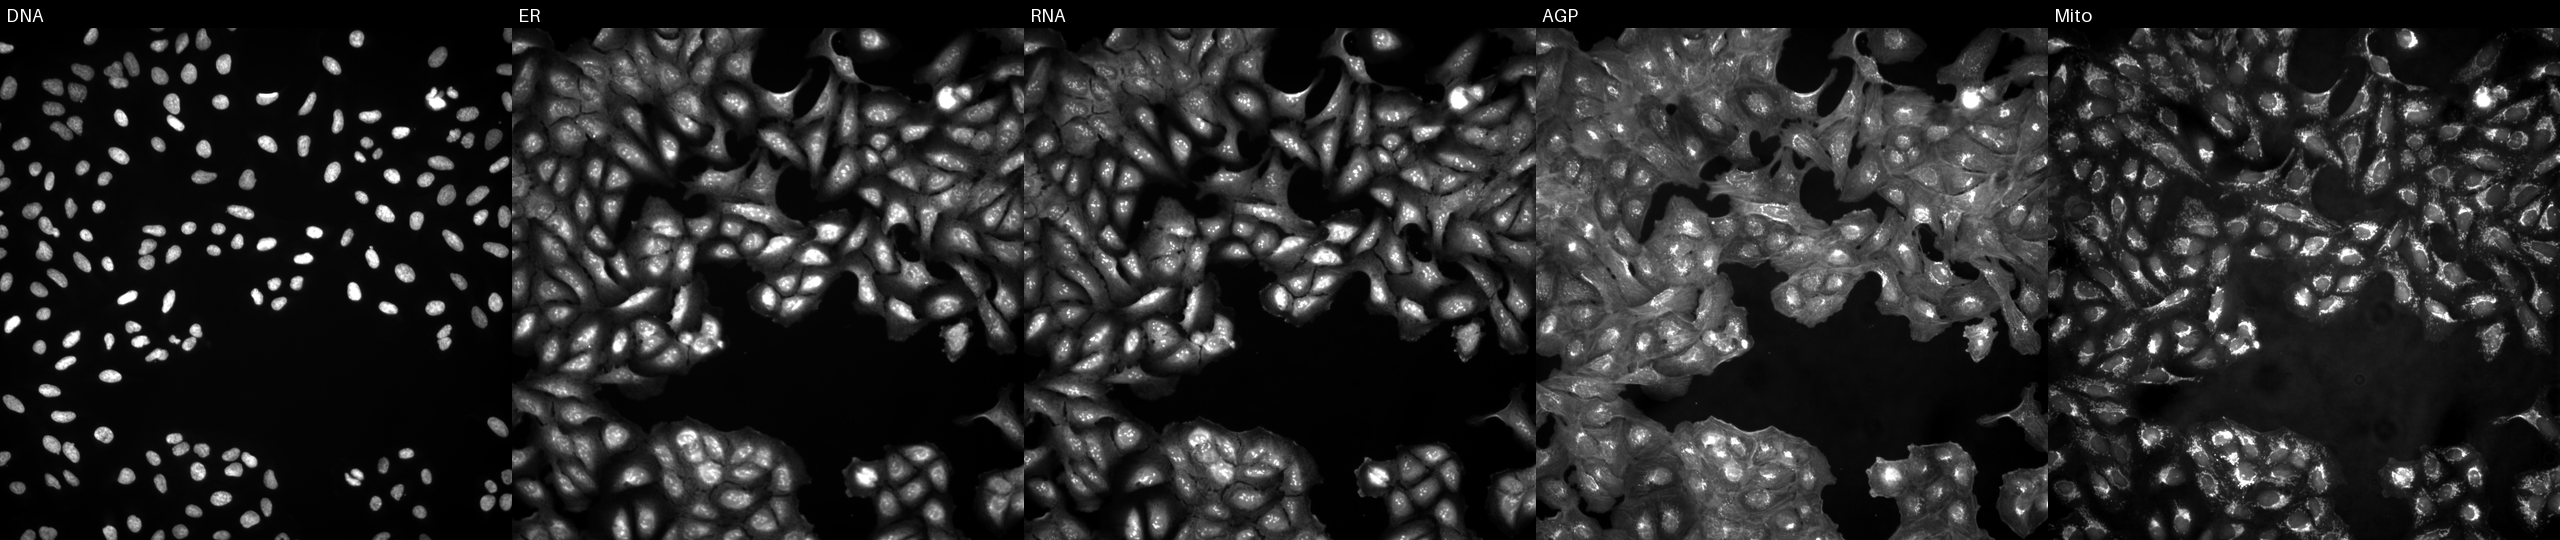
JUMP Cell Painting — ORF plate. U2OS cells untreated (empty-well control). The five panels, left to right, show DNA, ER, RNA, AGP, and Mito.